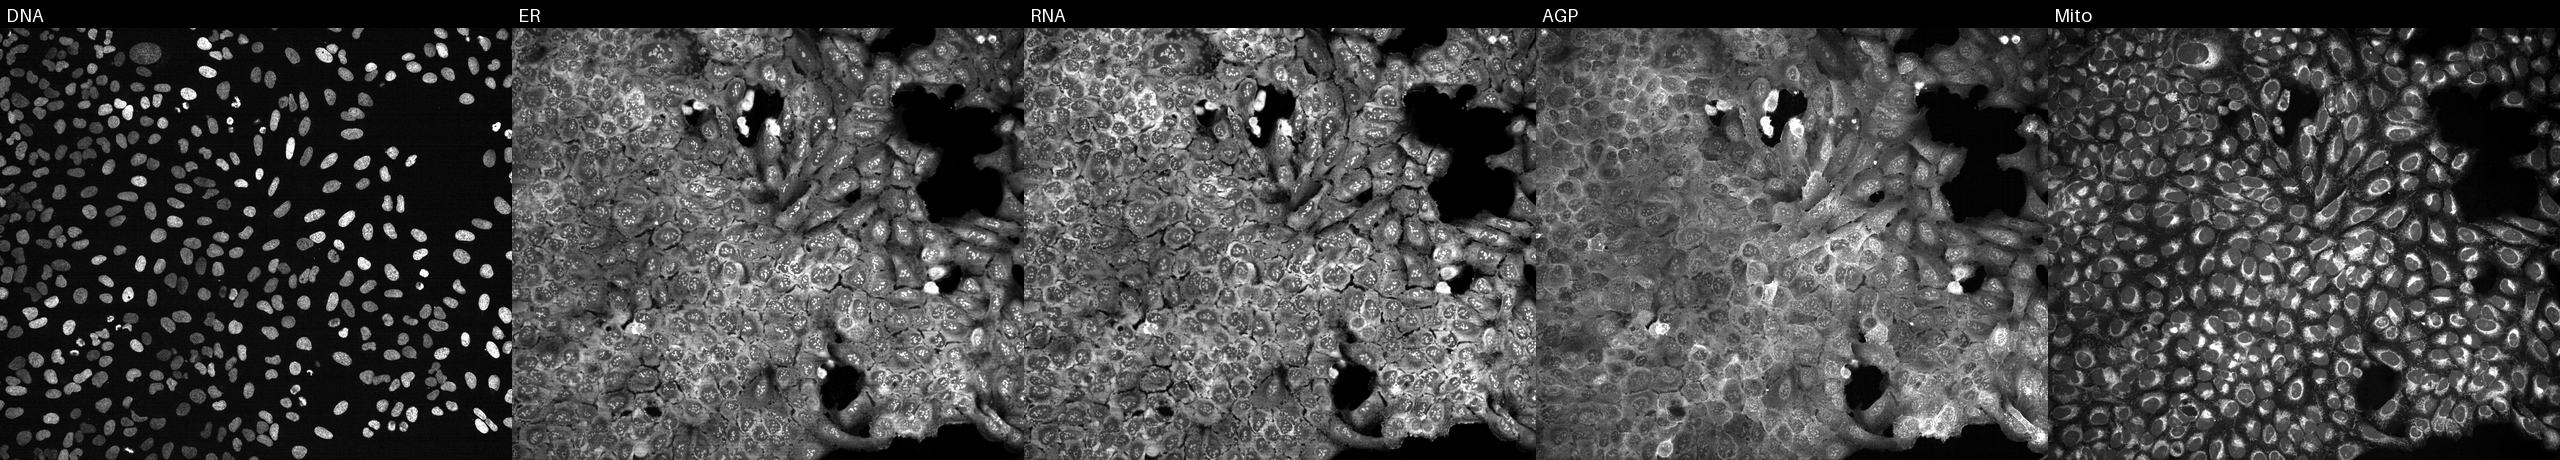
Five-channel Cell Painting image of U2OS cells CRISPR-edited to disrupt MMAB (JUMP id JCP2022_804205). The five panels, left to right, show DNA, ER, RNA, AGP, and Mito.